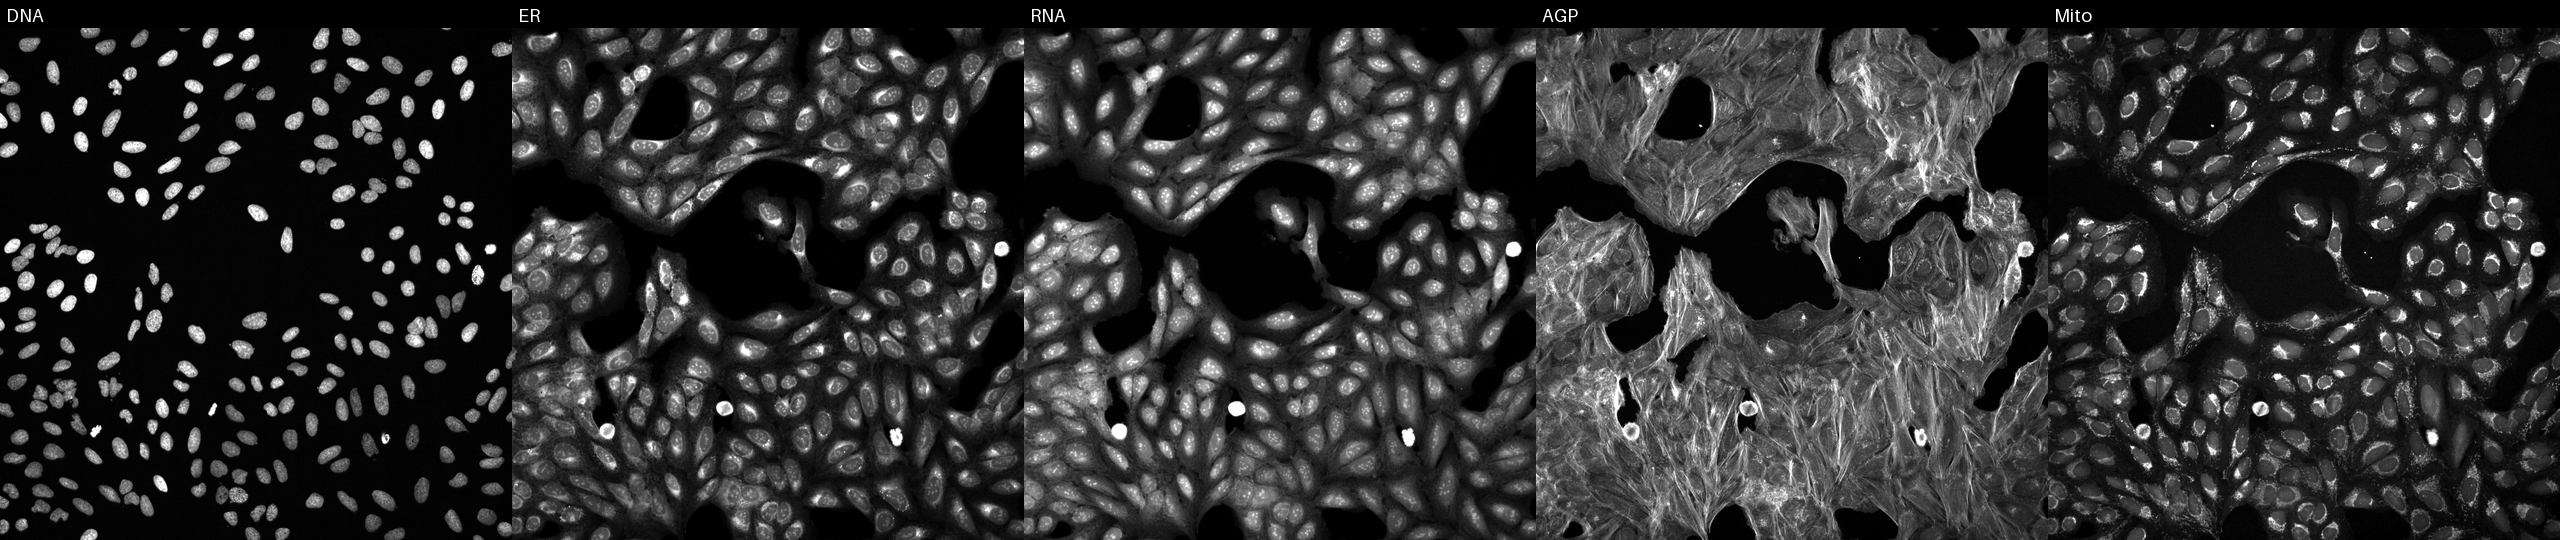
High-content fluorescence microscopy (Cell Painting). Cell line: U2OS. Perturbation: treated with a small-molecule compound (InChIKey BOFLYHJLVPNOQB-UHFFFAOYSA-N) [SMILES: O=C(CCc1ccc(S(=O)(=O)N2CCCCC2)cc1)NCCc1cccs1] (JUMP id JCP2022_007611). Channels (left→right): DNA, ER, RNA, AGP, and Mito. Source 6, plate 110000293083, well M14.